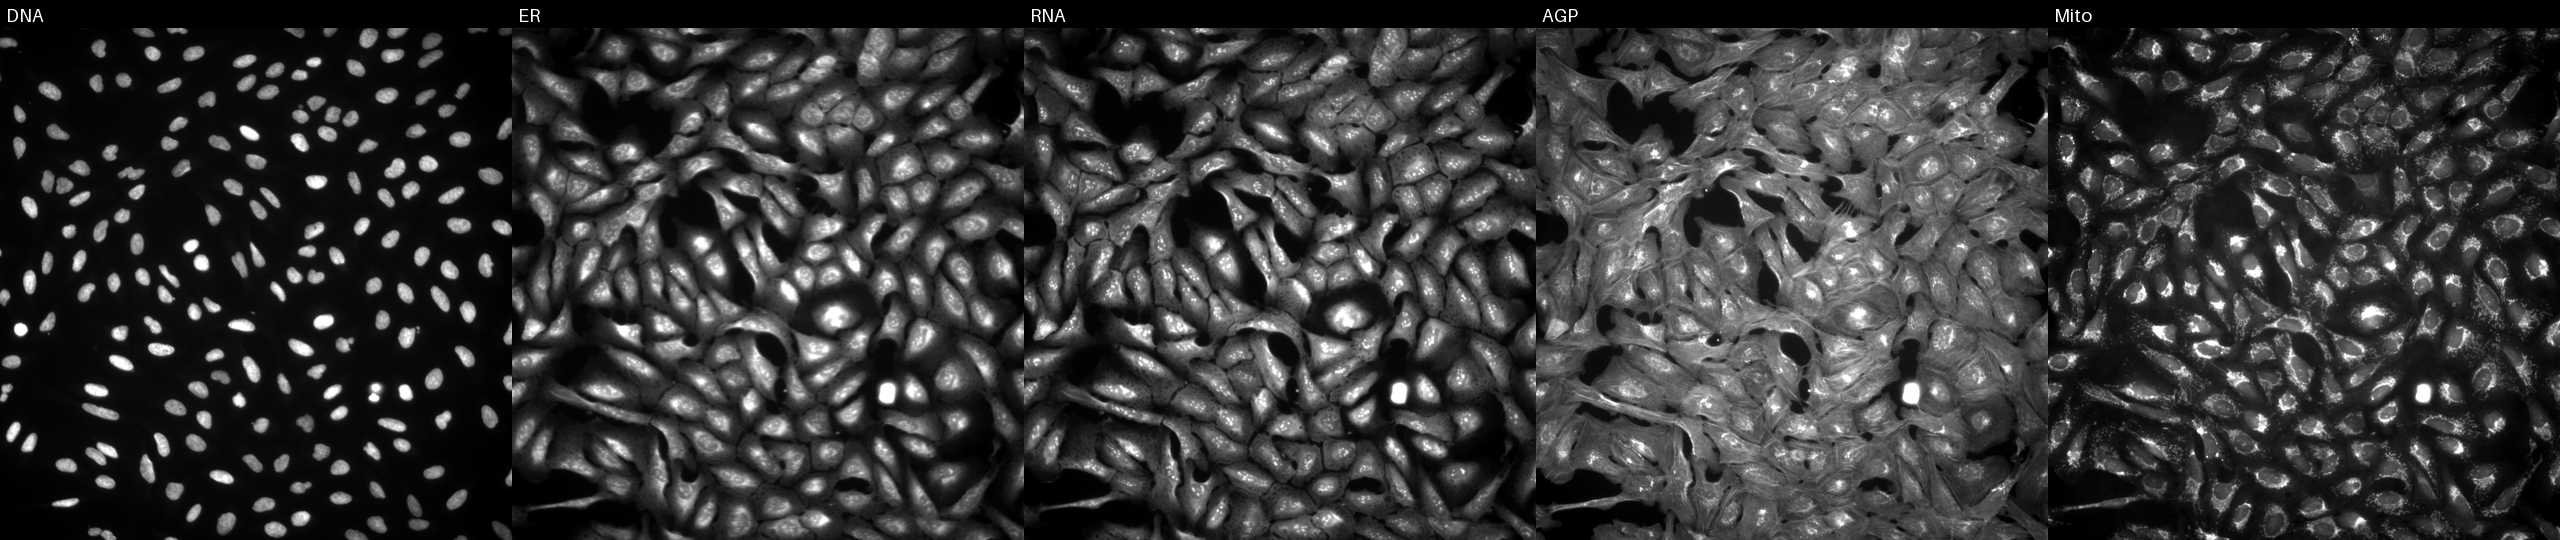
This image strip shows the five Cell Painting channels for a single field of U2OS cells overexpressing MT2A via ORF transduction. Panels show, left to right, DNA (nuclei); ER (endoplasmic reticulum); RNA (nucleoli and cytoplasmic RNA); AGP (actin cytoskeleton, Golgi, and plasma membrane); Mito (mitochondria).